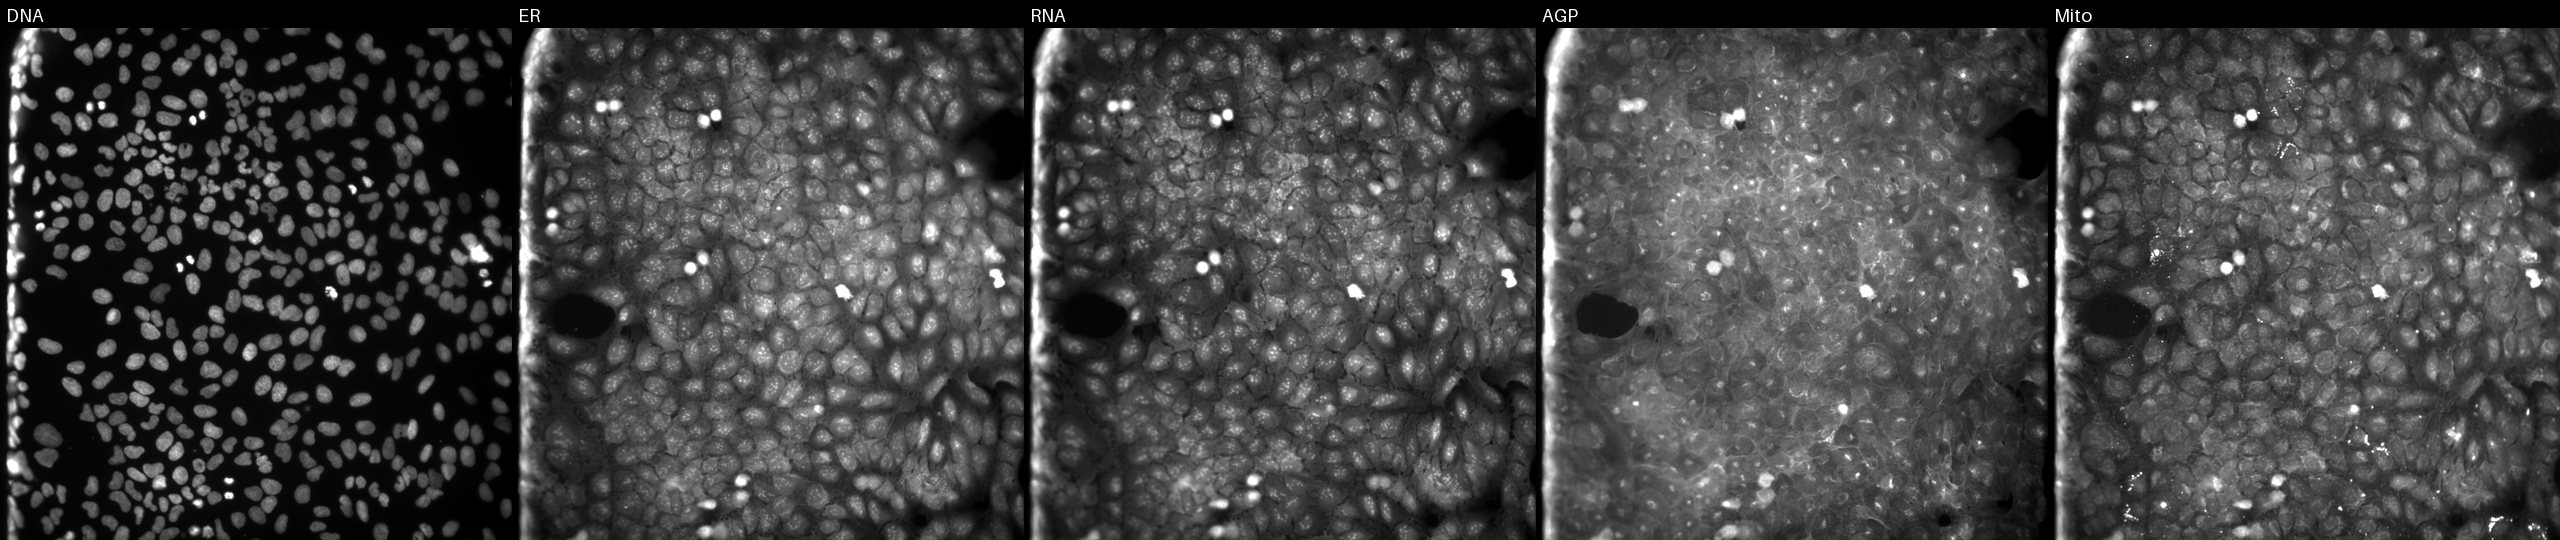
JUMP Cell Painting — COMPOUND plate. U2OS cells treated with DMSO vehicle only (negative control). Channels (left→right): Hoechst 33342, concanavalin A, SYTO 14, phalloidin and WGA, MitoTracker.